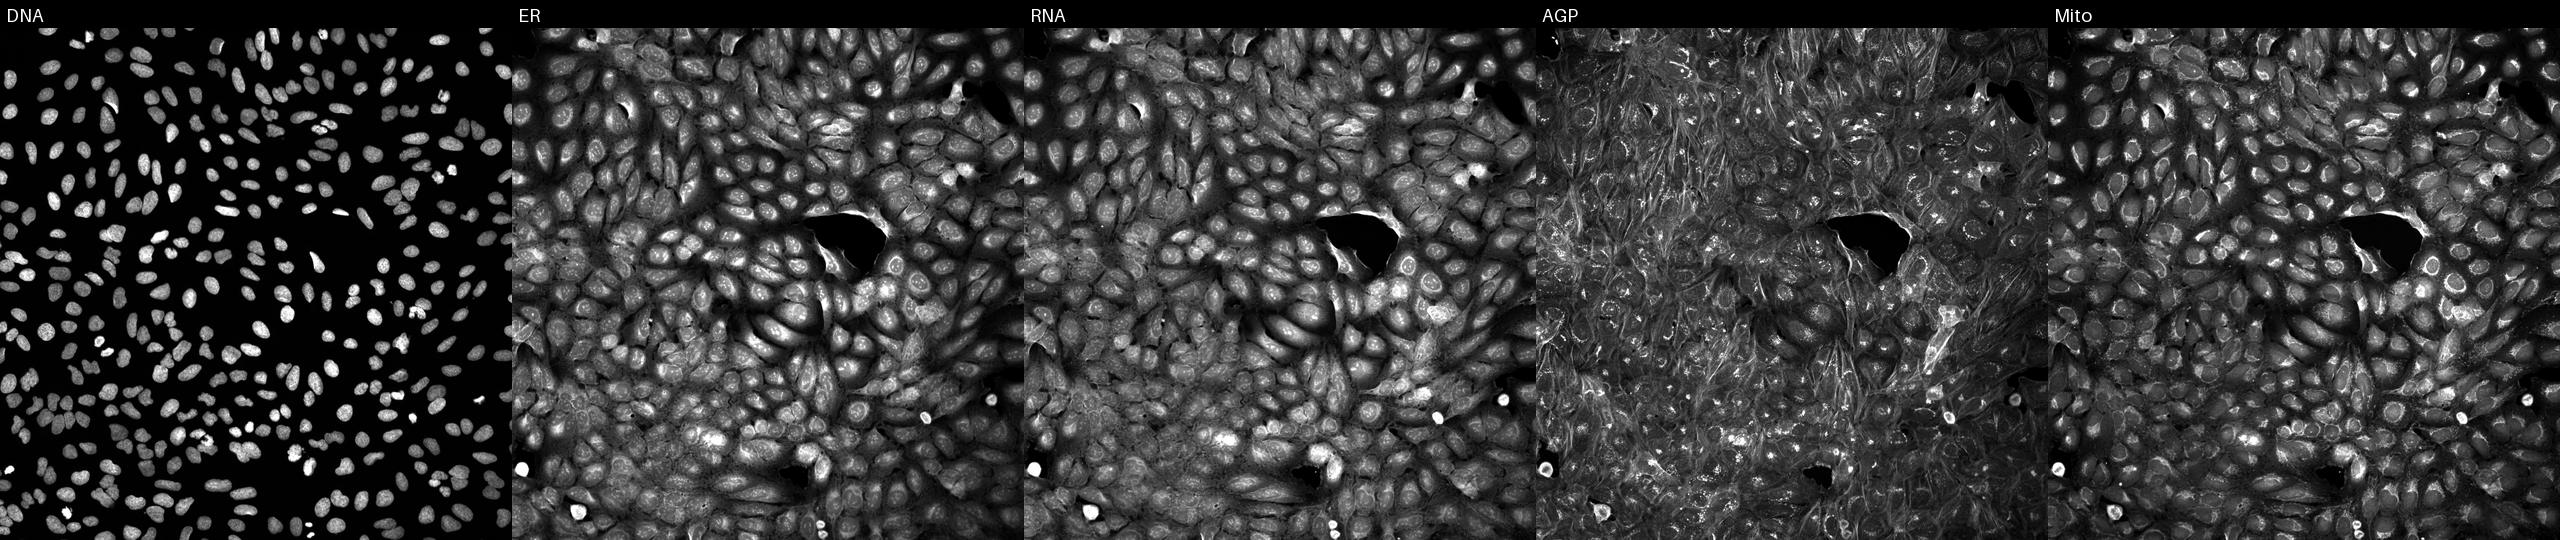
U2OS cells, Cell Painting assay, exposed to a small-molecule compound (InChIKey KPUAXPGYGOSGCD-UHFFFAOYSA-N). Channels (left→right): DNA (nuclei); ER (endoplasmic reticulum); RNA (nucleoli and cytoplasmic RNA); AGP (actin cytoskeleton, Golgi, and plasma membrane); Mito (mitochondria). Each panel is percentile-stretched 16-bit fluorescence.